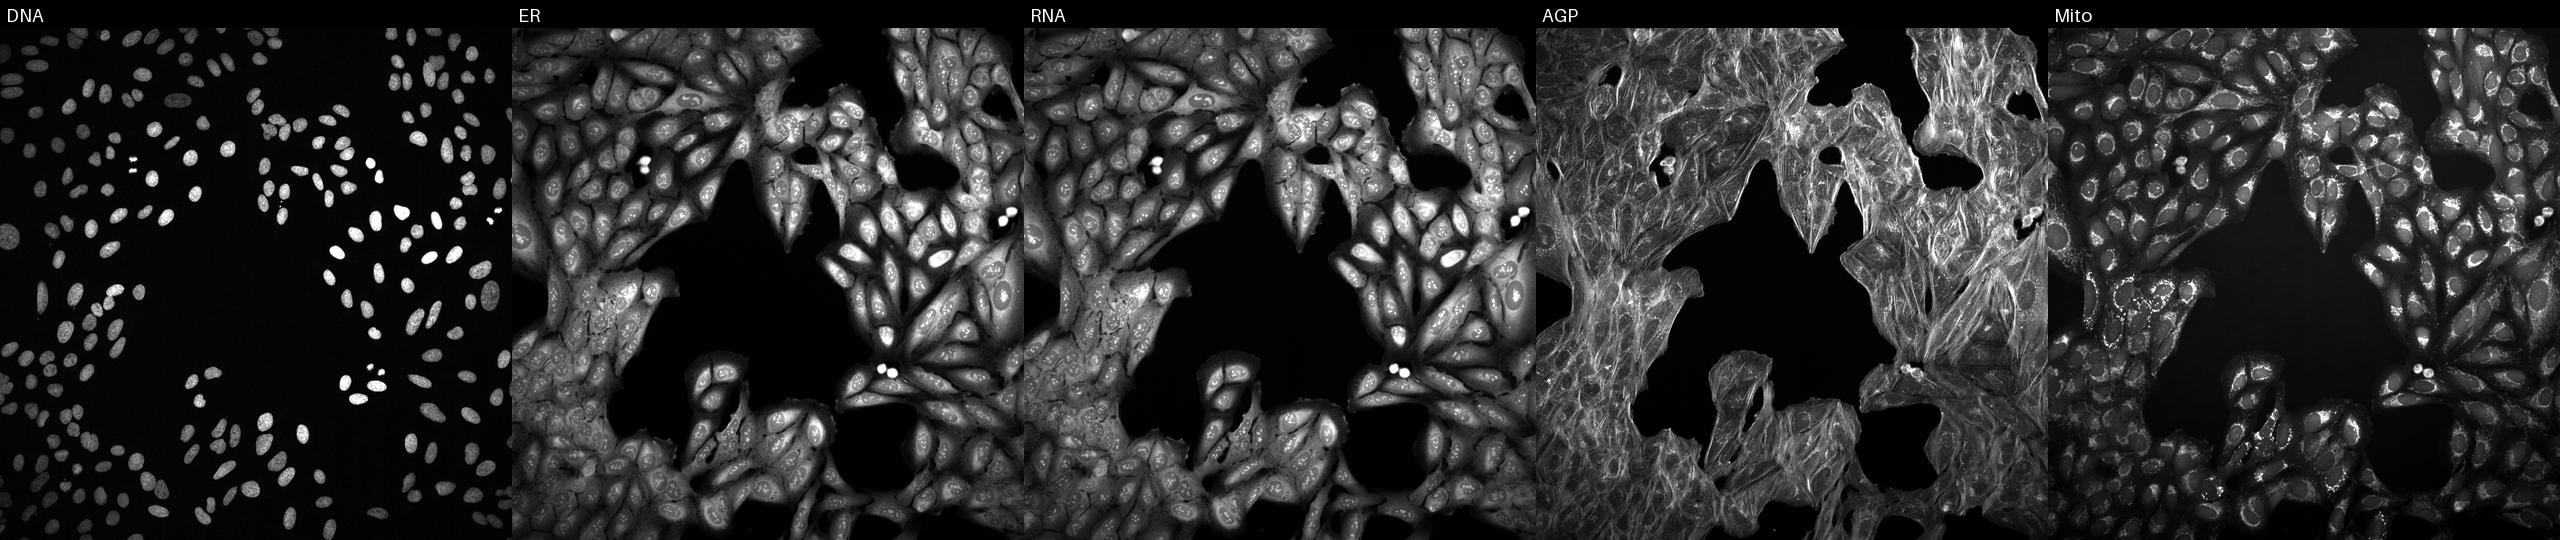
High-content fluorescence microscopy (Cell Painting). Cell line: U2OS. Perturbation: treated with a small-molecule compound (InChIKey WDENQIQQYWYTPO-UHFFFAOYSA-N). Channels (left→right): DNA, ER, RNA, AGP, and Mito.